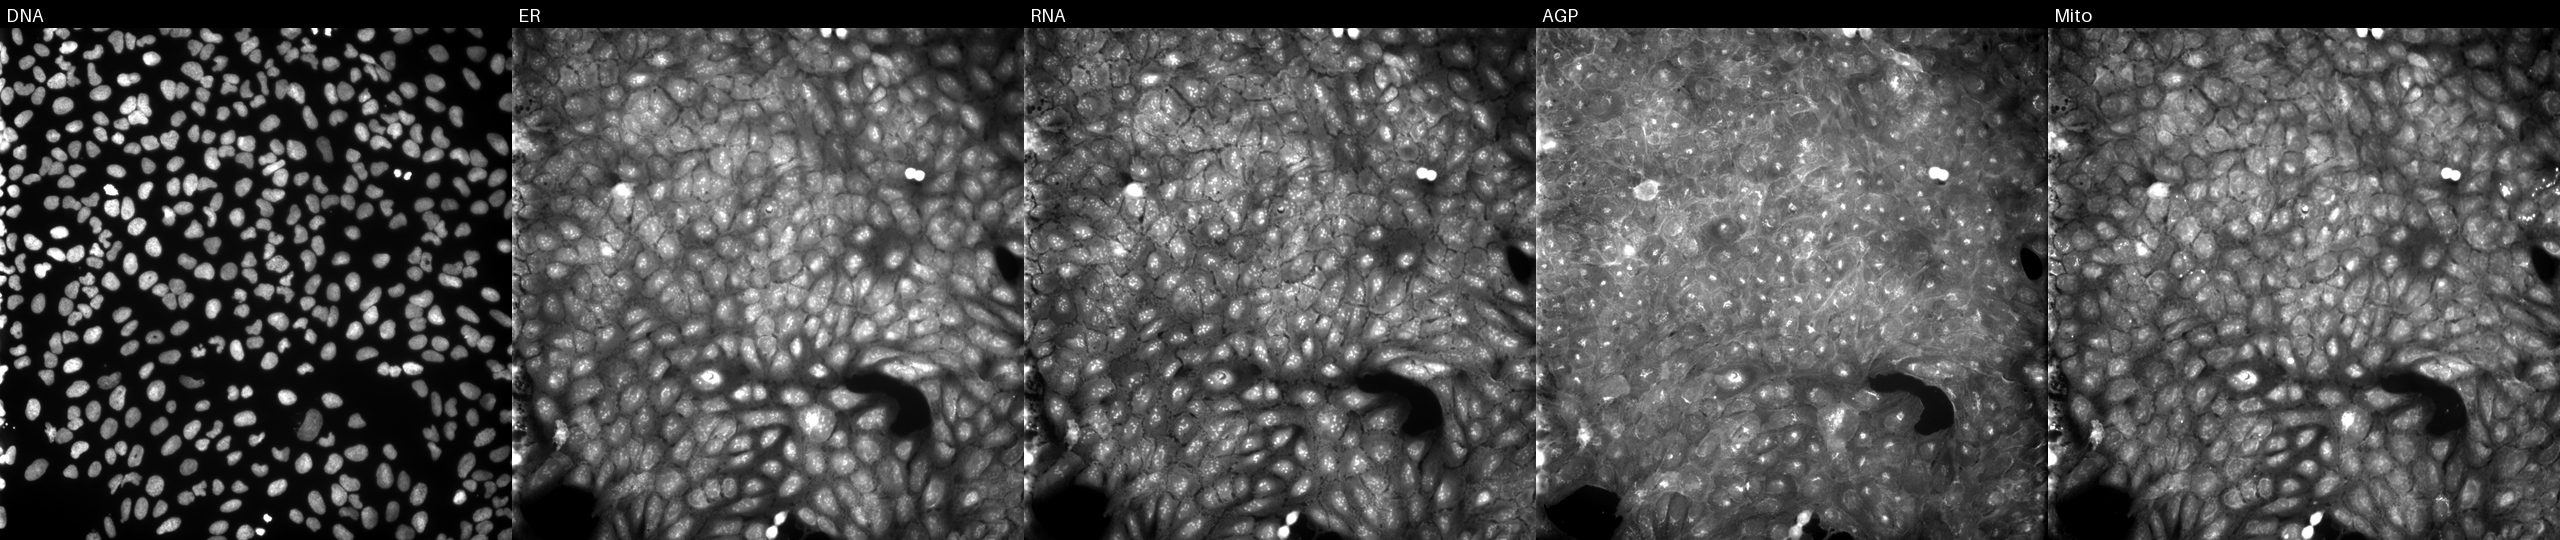
This image strip shows the five Cell Painting channels for a single field of U2OS cells treated with a small-molecule compound (InChIKey MQMMZWGUNUVVMF-UHFFFAOYSA-N). Channels (left→right): DNA, ER, RNA, AGP, and Mito.